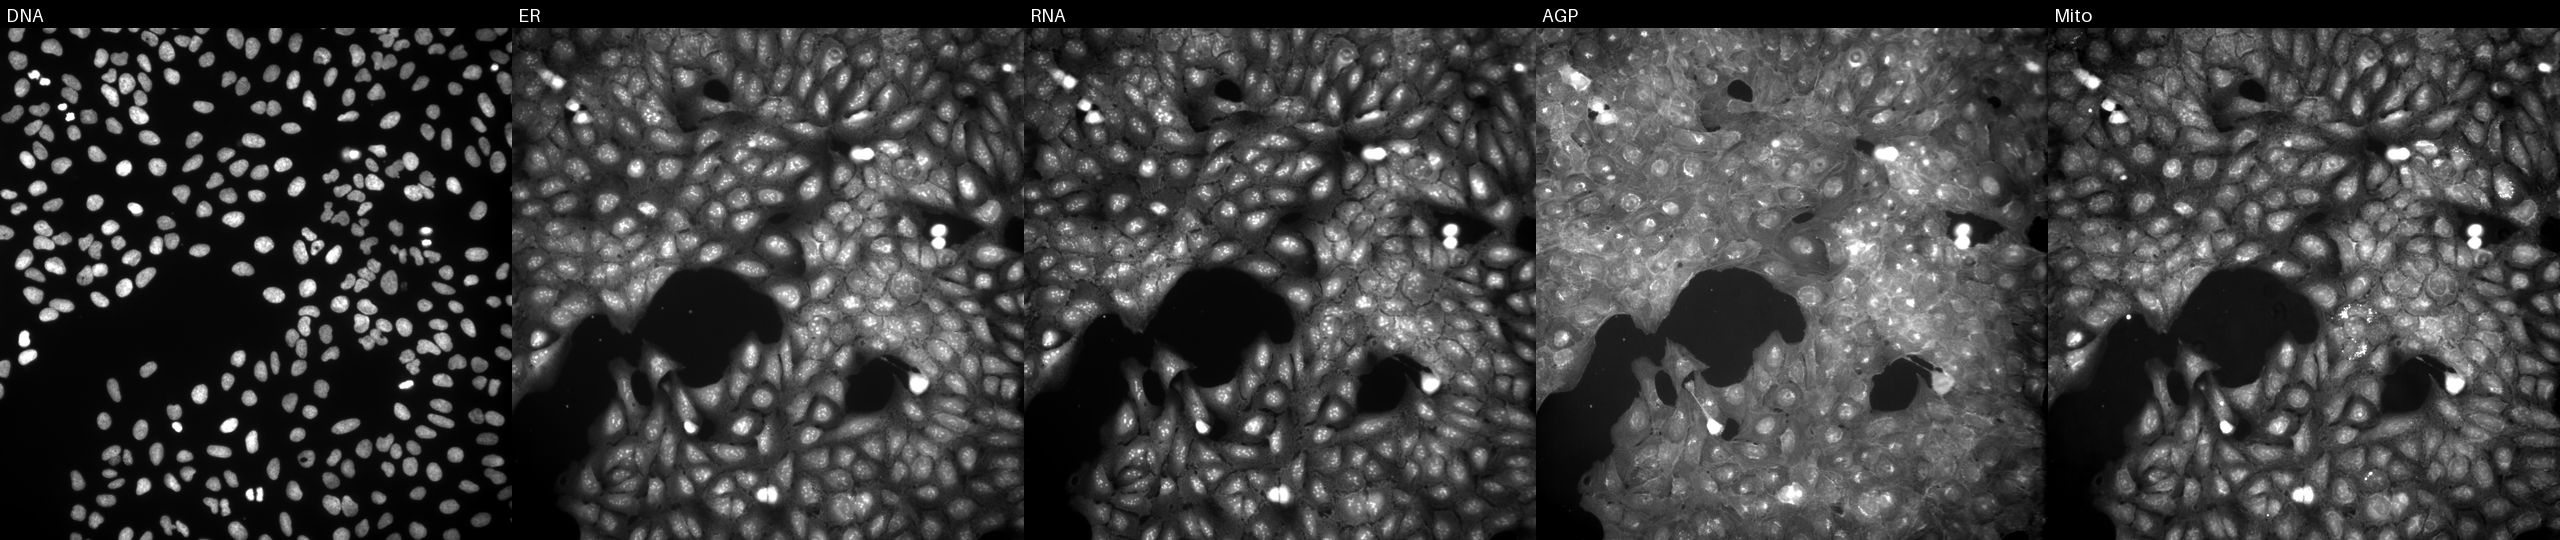
U2OS cells, Cell Painting assay, exposed to a small-molecule compound (InChIKey NVGHPDANMAKXKD-UHFFFAOYSA-N) (JUMP id JCP2022_061586). Channels (left→right): DNA (nuclei); ER (endoplasmic reticulum); RNA (nucleoli and cytoplasmic RNA); AGP (actin cytoskeleton, Golgi, and plasma membrane); Mito (mitochondria). Each panel is percentile-stretched 16-bit fluorescence. Source 9, plate GR00003382, well C36.